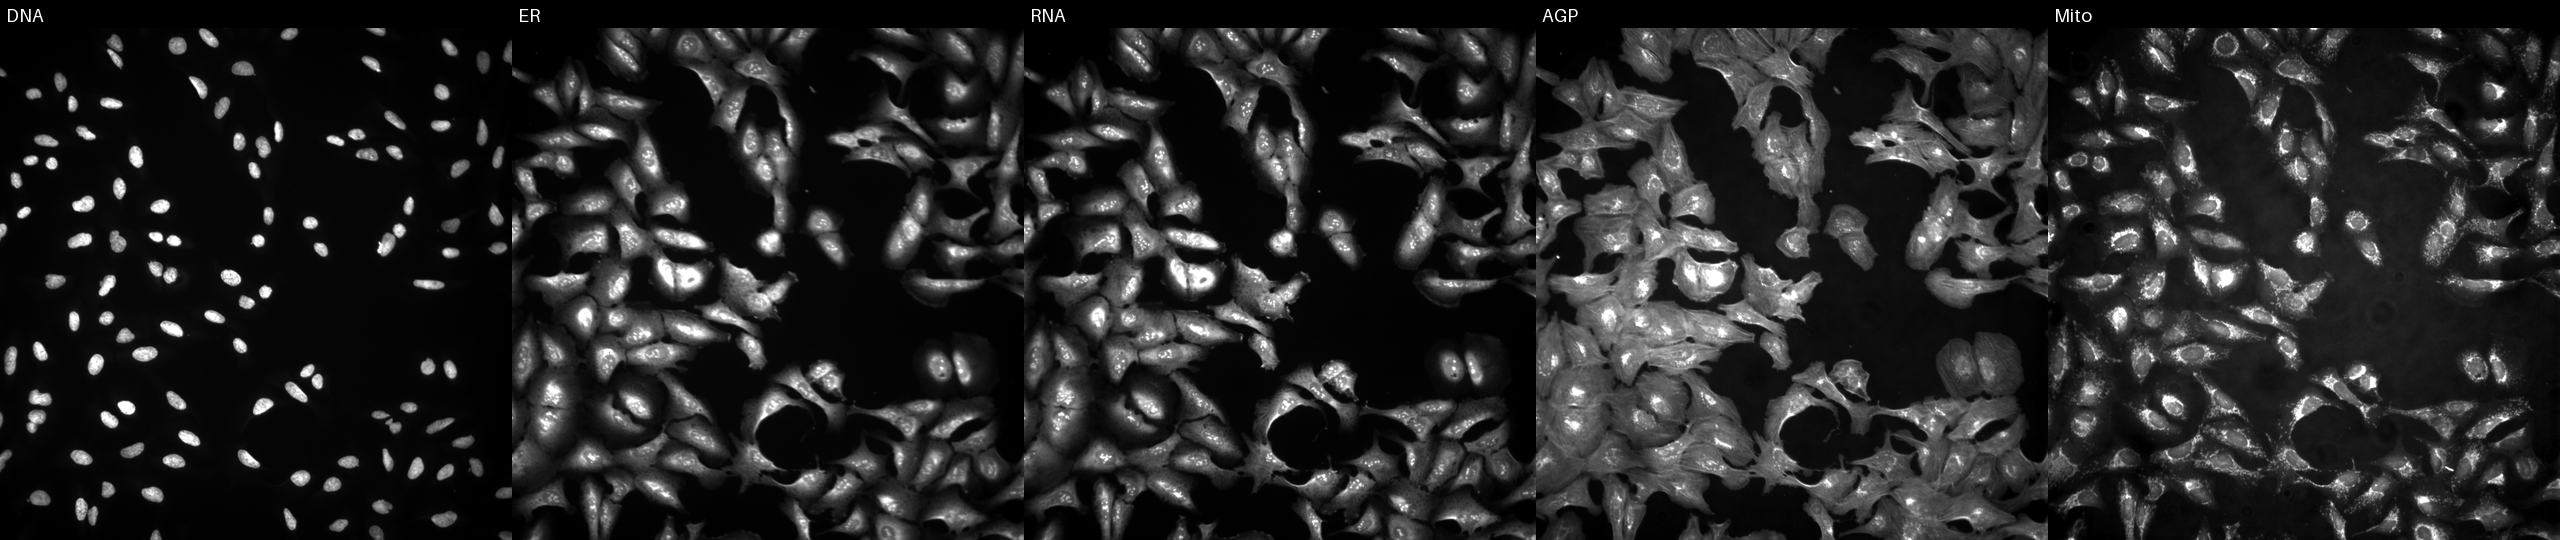
Channels (left→right): Hoechst 33342, concanavalin A, SYTO 14, phalloidin and WGA, MitoTracker. U2OS osteosarcoma cells expressing LacZ (ORF negative control) (JUMP id JCP2022_915131). Cell Painting assay, JUMP-CP dataset. Source 4, plate BR00124784, well J20.